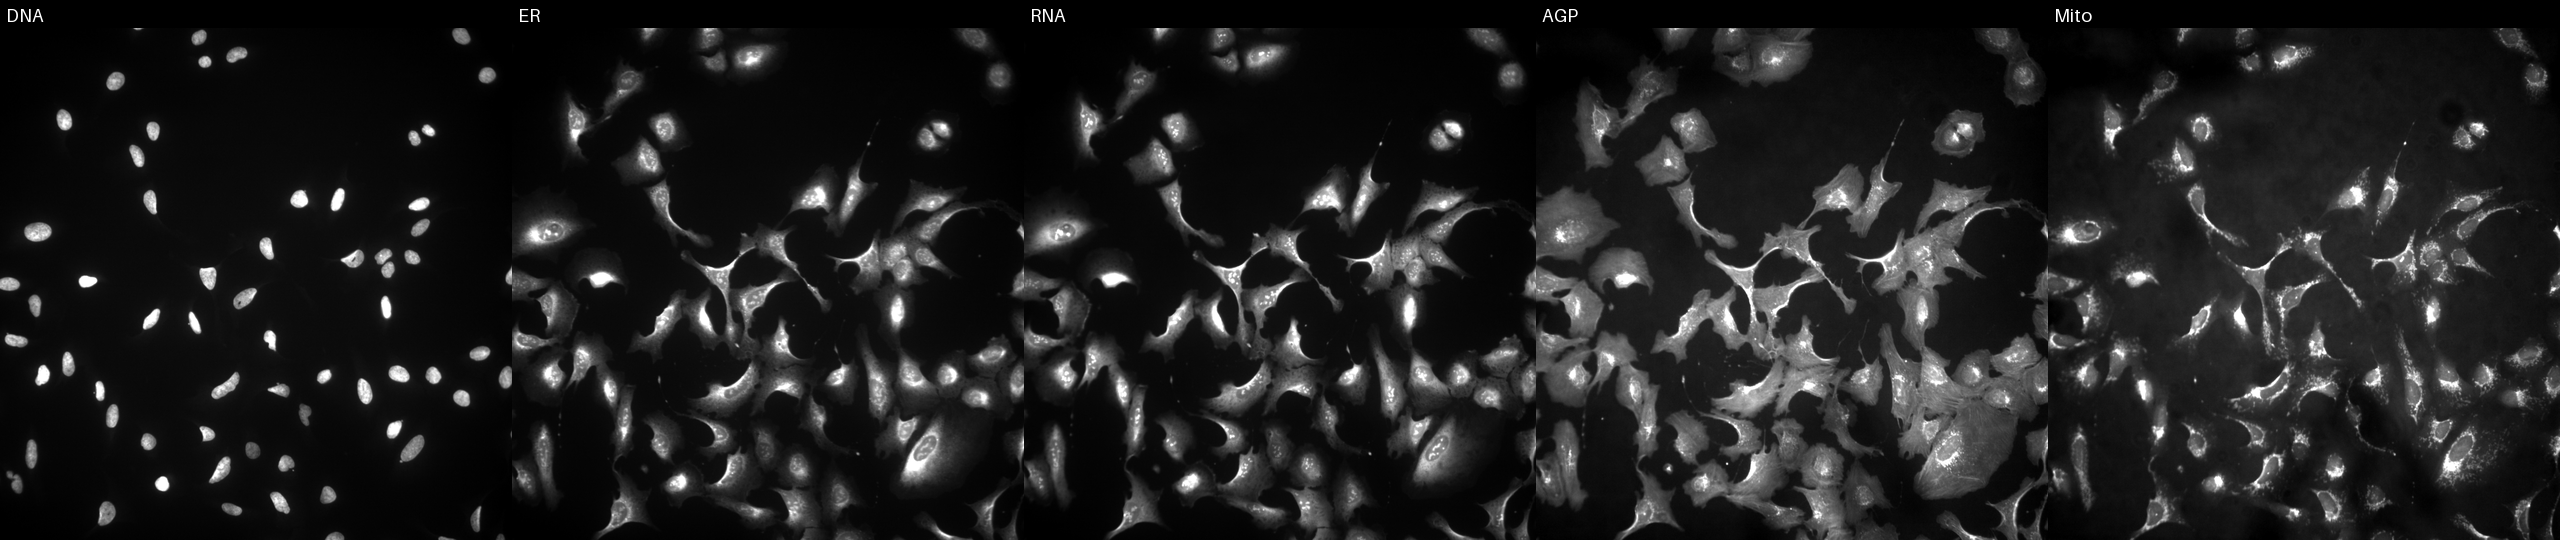
JUMP Cell Painting — ORF plate. U2OS cells with KIF3A overexpressed (ORF) (JUMP id JCP2022_913119). From left to right: DNA (nuclei); ER (endoplasmic reticulum); RNA (nucleoli and cytoplasmic RNA); AGP (actin cytoskeleton, Golgi, and plasma membrane); Mito (mitochondria).